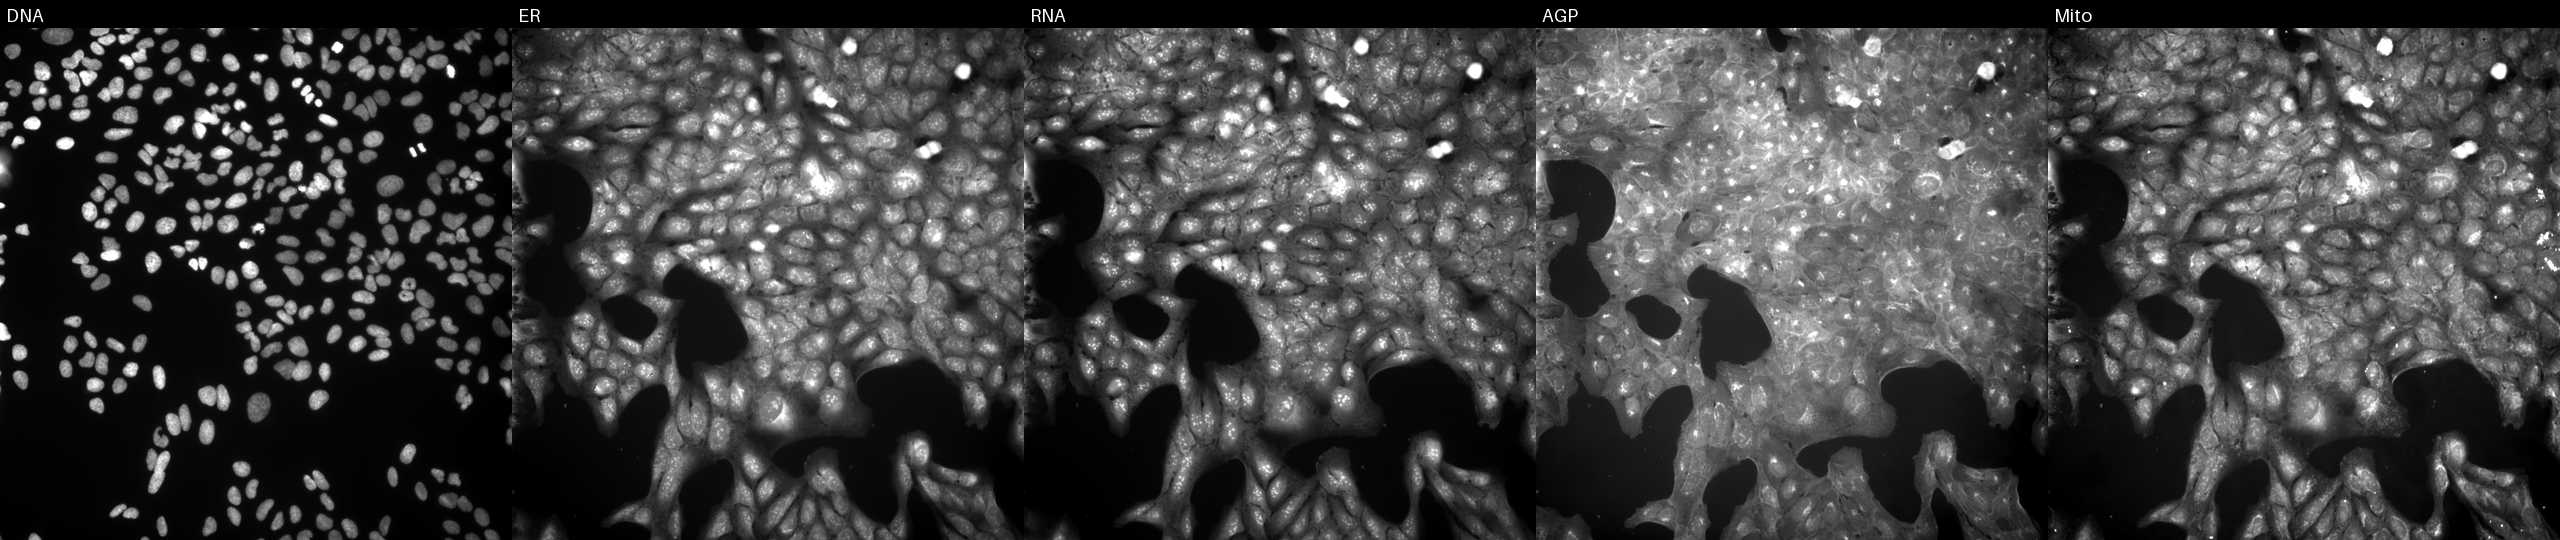
This image strip shows the five Cell Painting channels for a single field of U2OS cells perturbed with a small-molecule compound (JUMP id JCP2022_049027). From left to right: Hoechst 33342, concanavalin A, SYTO 14, phalloidin and WGA, MitoTracker.